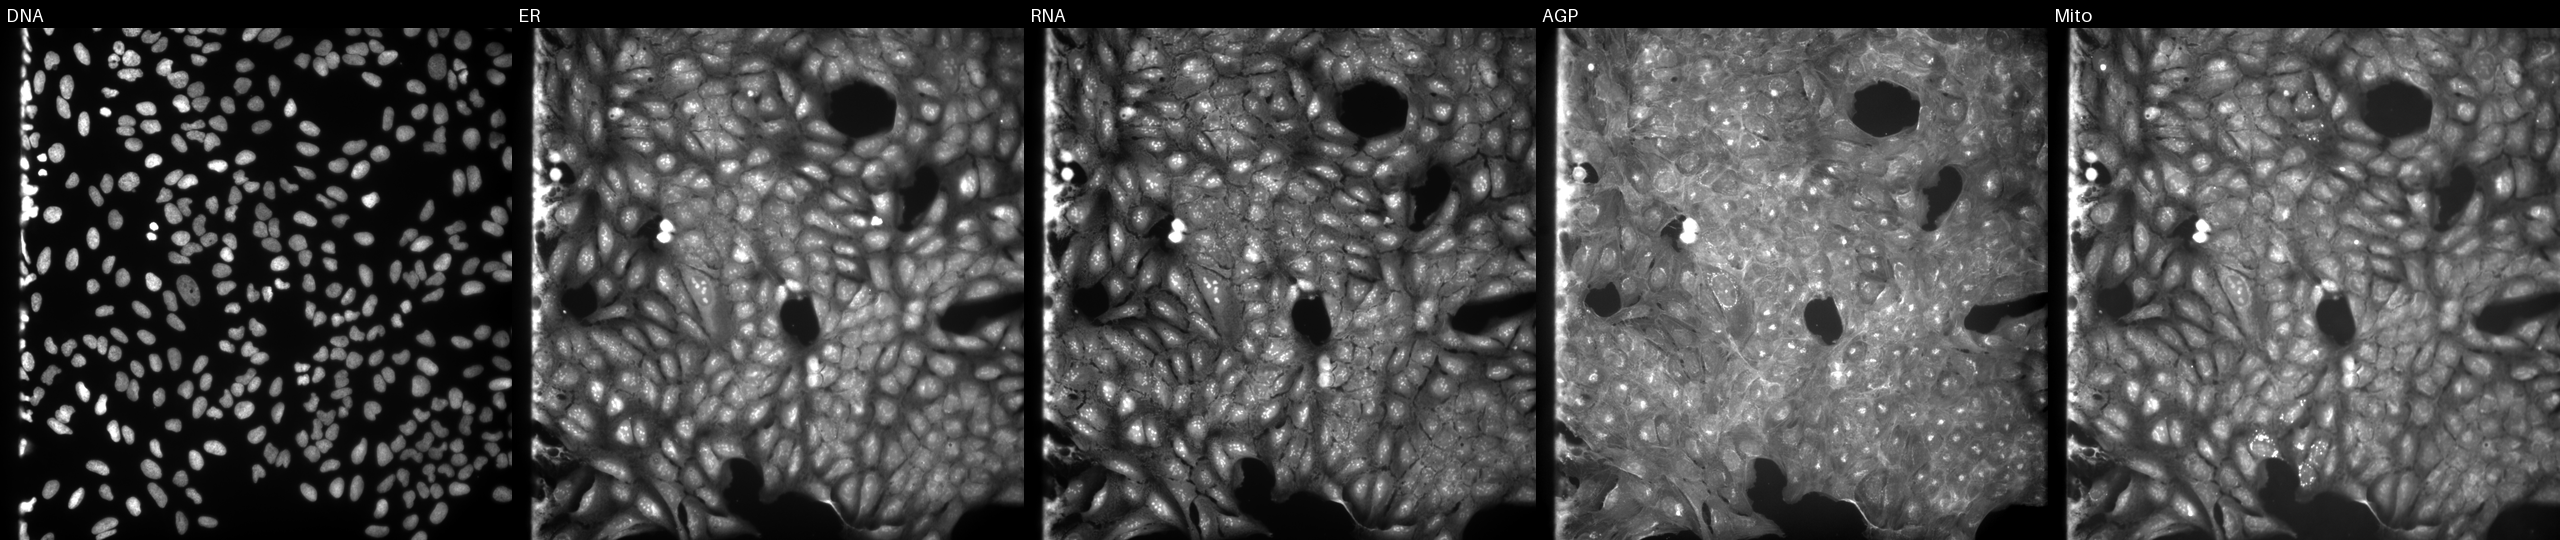
JUMP Cell Painting — COMPOUND plate. U2OS cells perturbed with a small-molecule compound (JUMP id JCP2022_116038). Panels show, left to right, DNA, ER, RNA, AGP, and Mito.